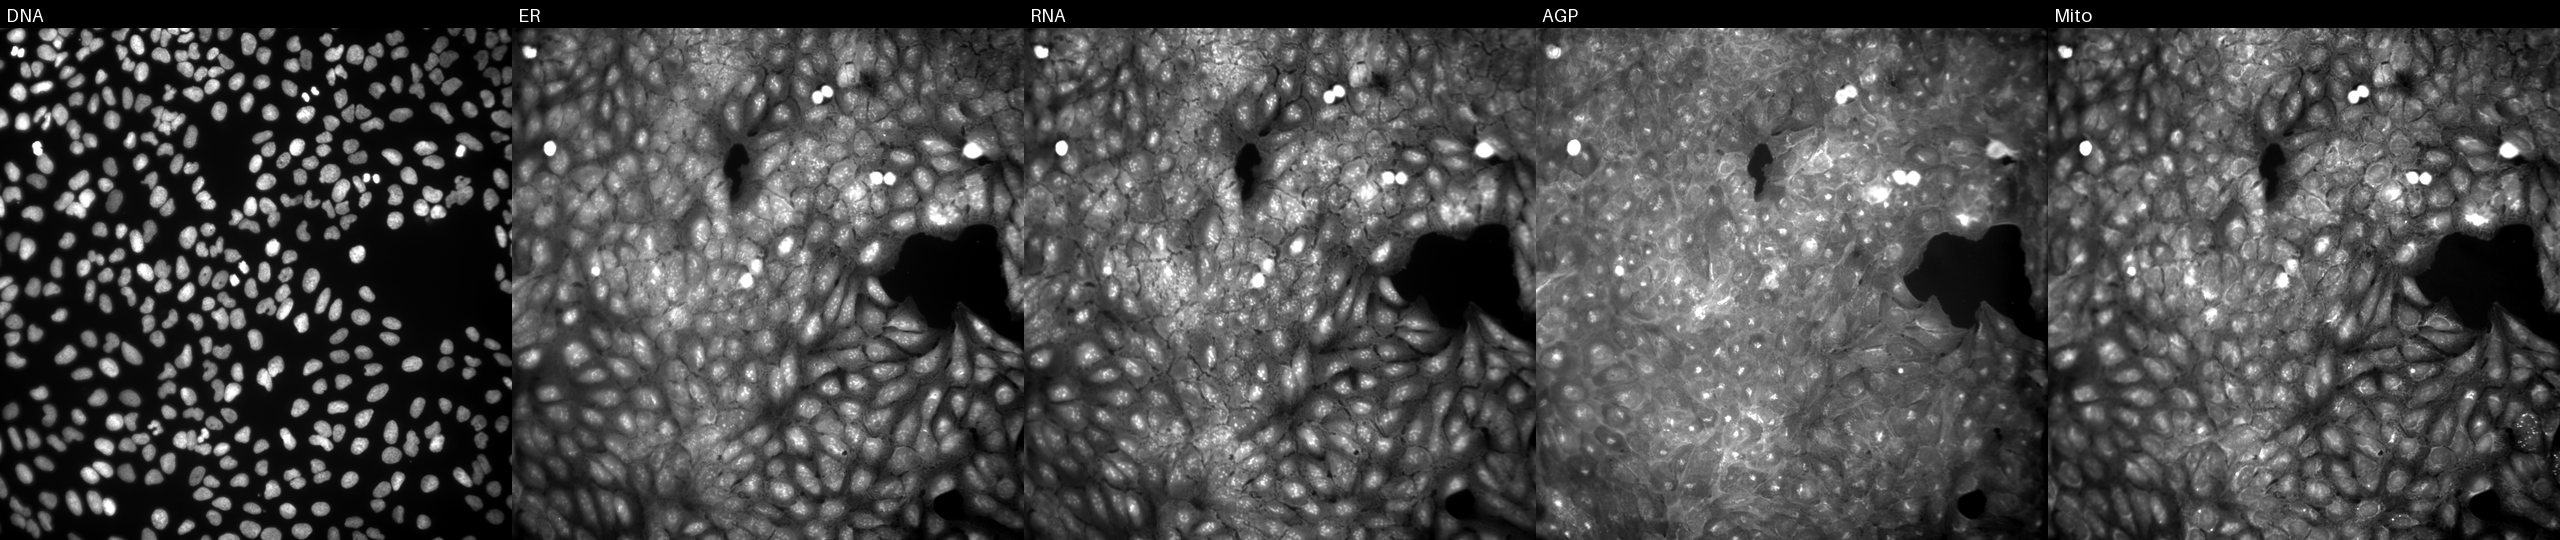
This image strip shows the five Cell Painting channels for a single field of U2OS cells exposed to DMSO alone as a negative control (JUMP id JCP2022_033924). The five panels, left to right, show Hoechst 33342, concanavalin A, SYTO 14, phalloidin and WGA, MitoTracker.